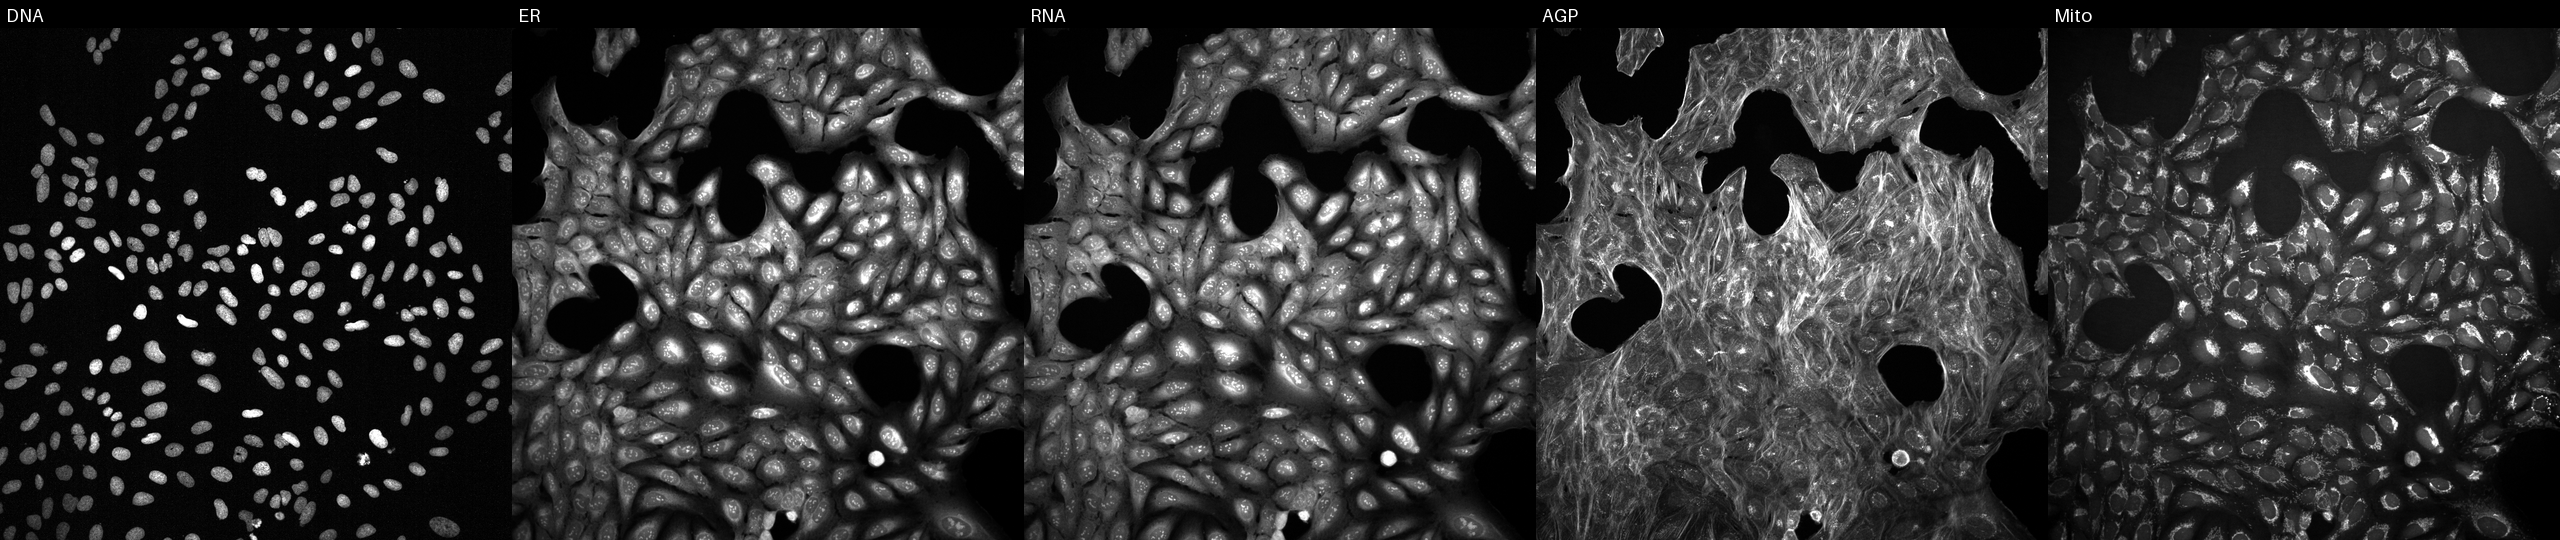
This image strip shows the five Cell Painting channels for a single field of U2OS cells treated with DMSO vehicle only (negative control). Panels show, left to right, Hoechst 33342, concanavalin A, SYTO 14, phalloidin and WGA, MitoTracker. Source 2, plate 1053600674, well F24.